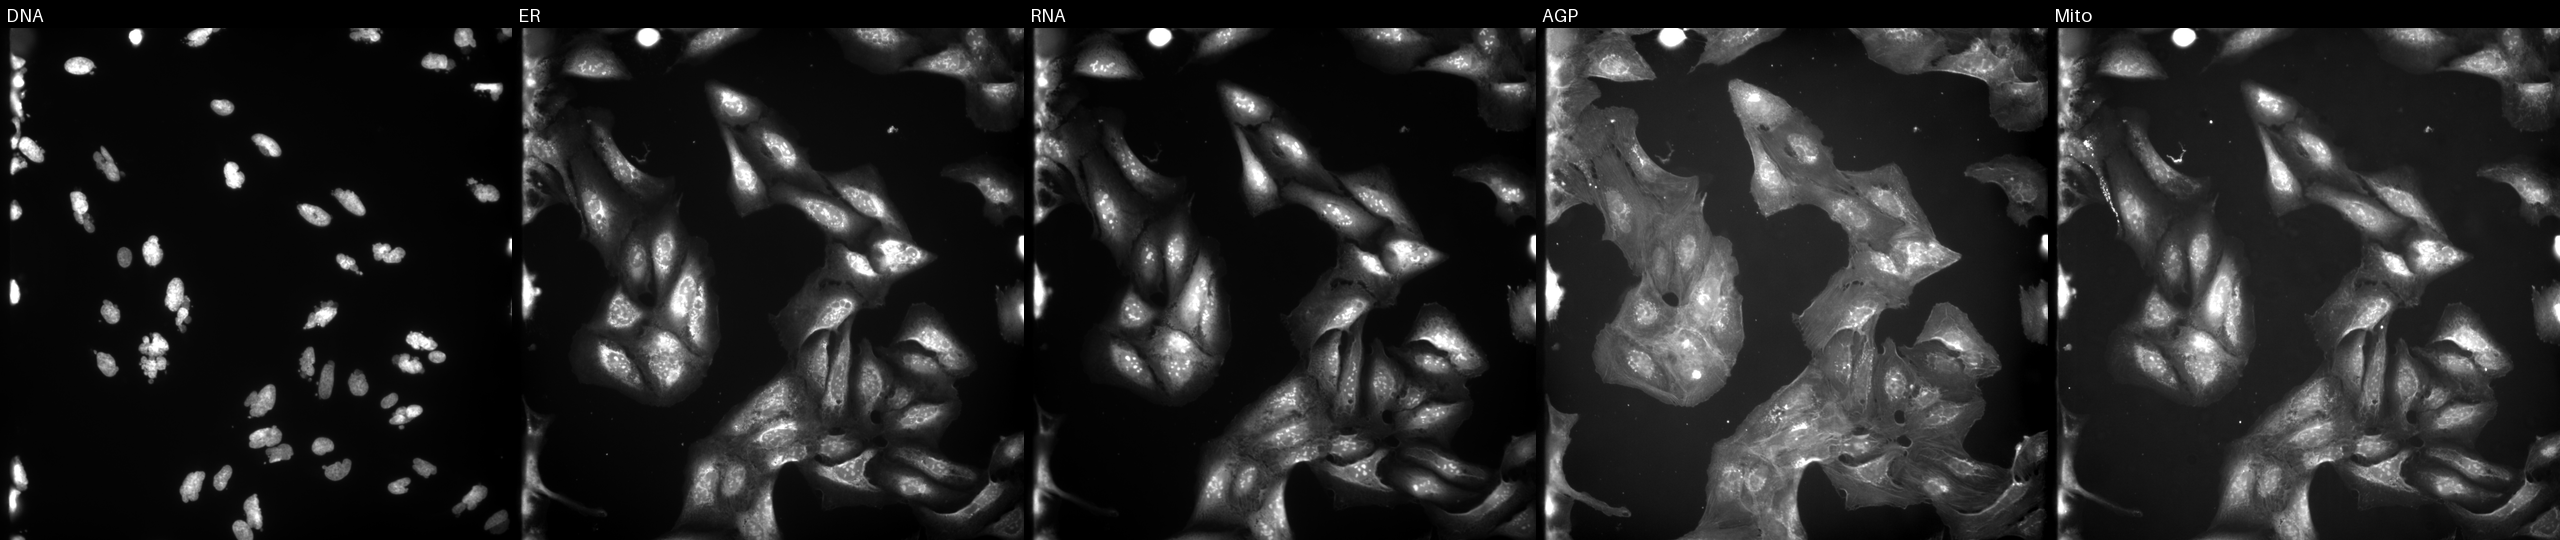
This image strip shows the five Cell Painting channels for a single field of U2OS cells exposed to the positive-control compound AMG900 (JUMP id JCP2022_037716). From left to right: Hoechst 33342, concanavalin A, SYTO 14, phalloidin and WGA, MitoTracker.